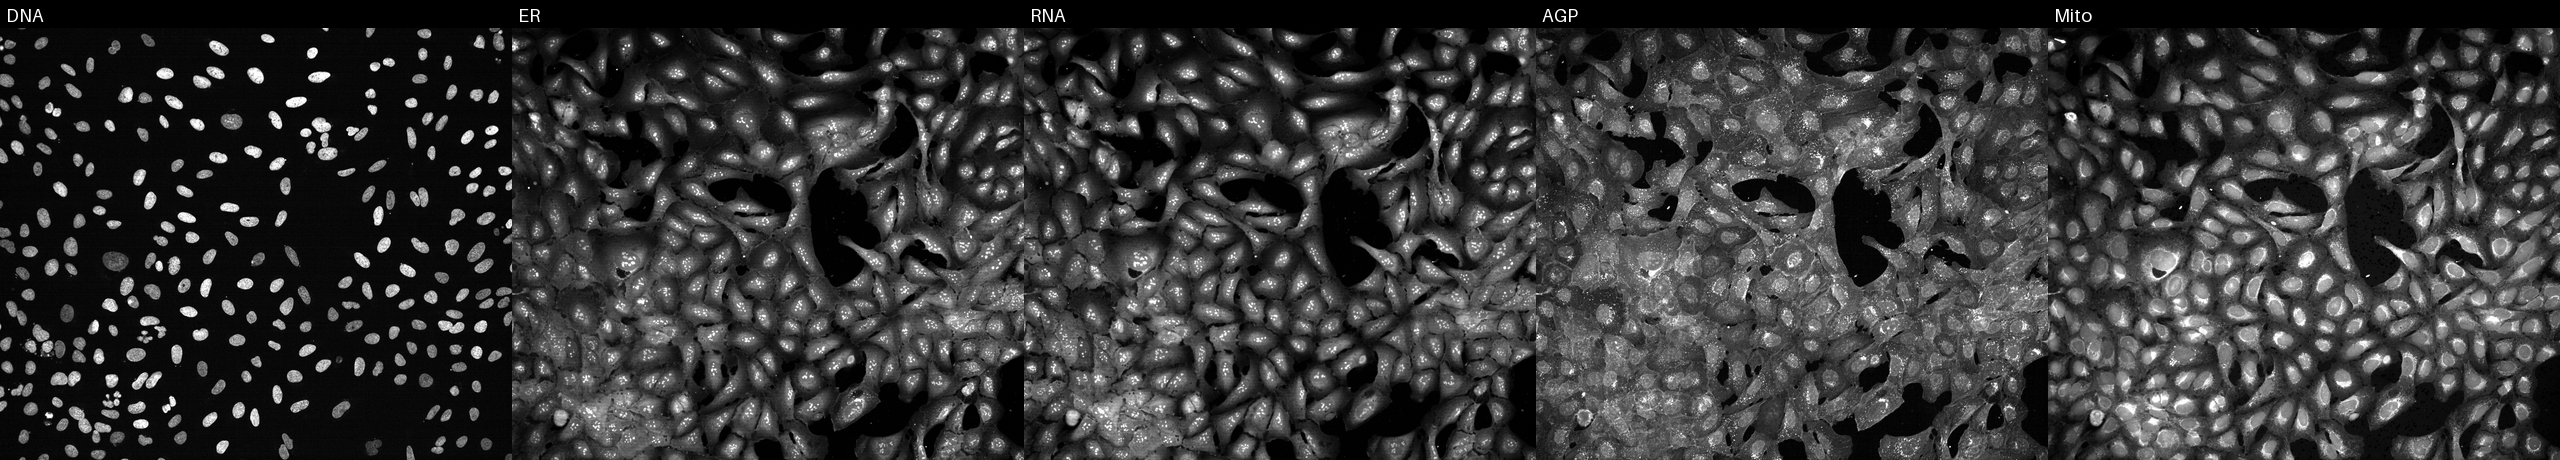
Five-channel Cell Painting image of U2OS cells following CRISPR knockout of PARP1 (JUMP id JCP2022_804923). Panels show, left to right, Hoechst 33342, concanavalin A, SYTO 14, phalloidin and WGA, MitoTracker. Source 13, plate CP-CC9-R1-01, well D15.